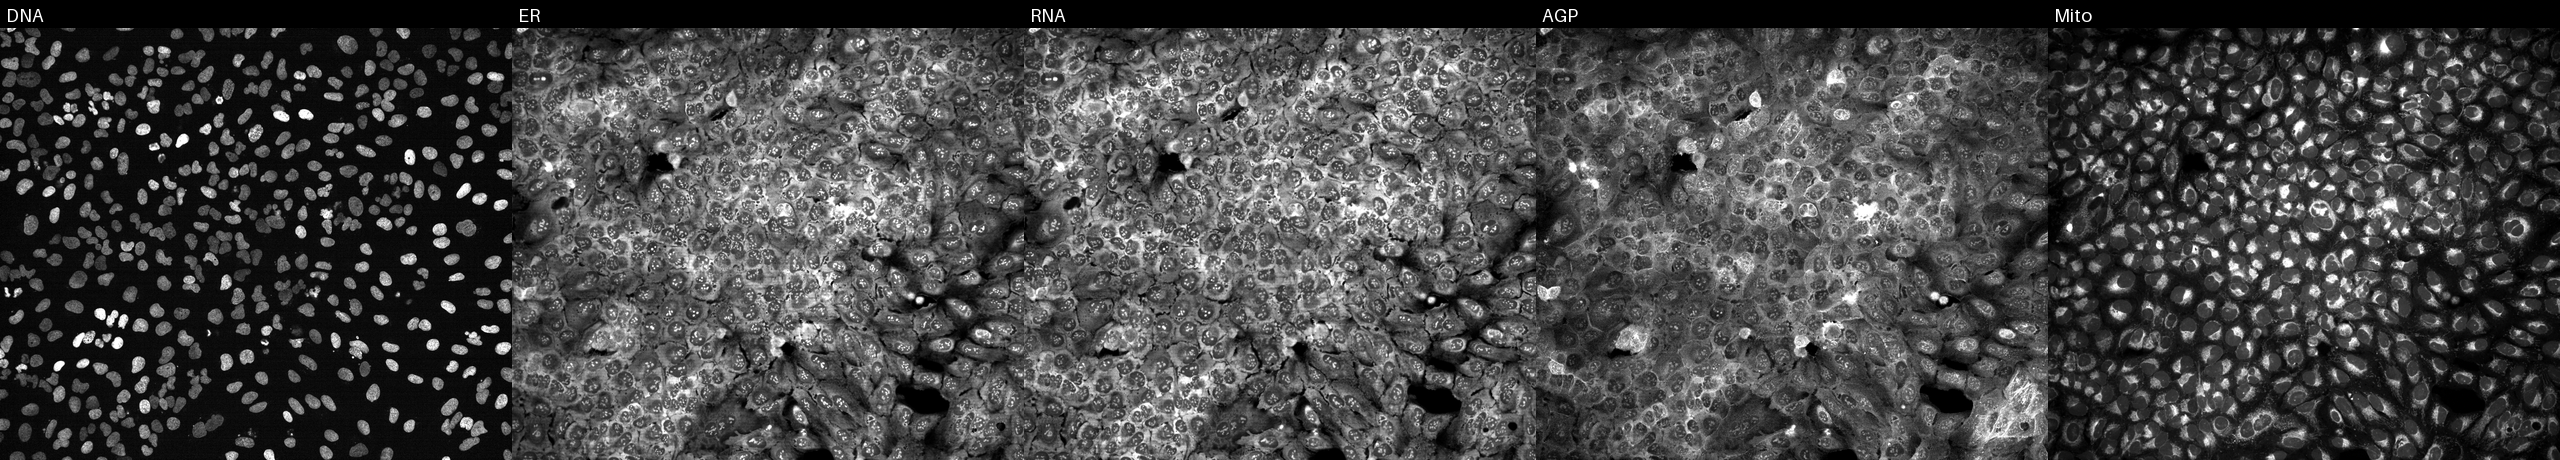
Five-channel Cell Painting image of U2OS cells CRISPR-edited to disrupt MYO7A (JUMP id JCP2022_804391). From left to right: Hoechst 33342, concanavalin A, SYTO 14, phalloidin and WGA, MitoTracker. Source 13, plate CP-CC9-R4-03, well J14.